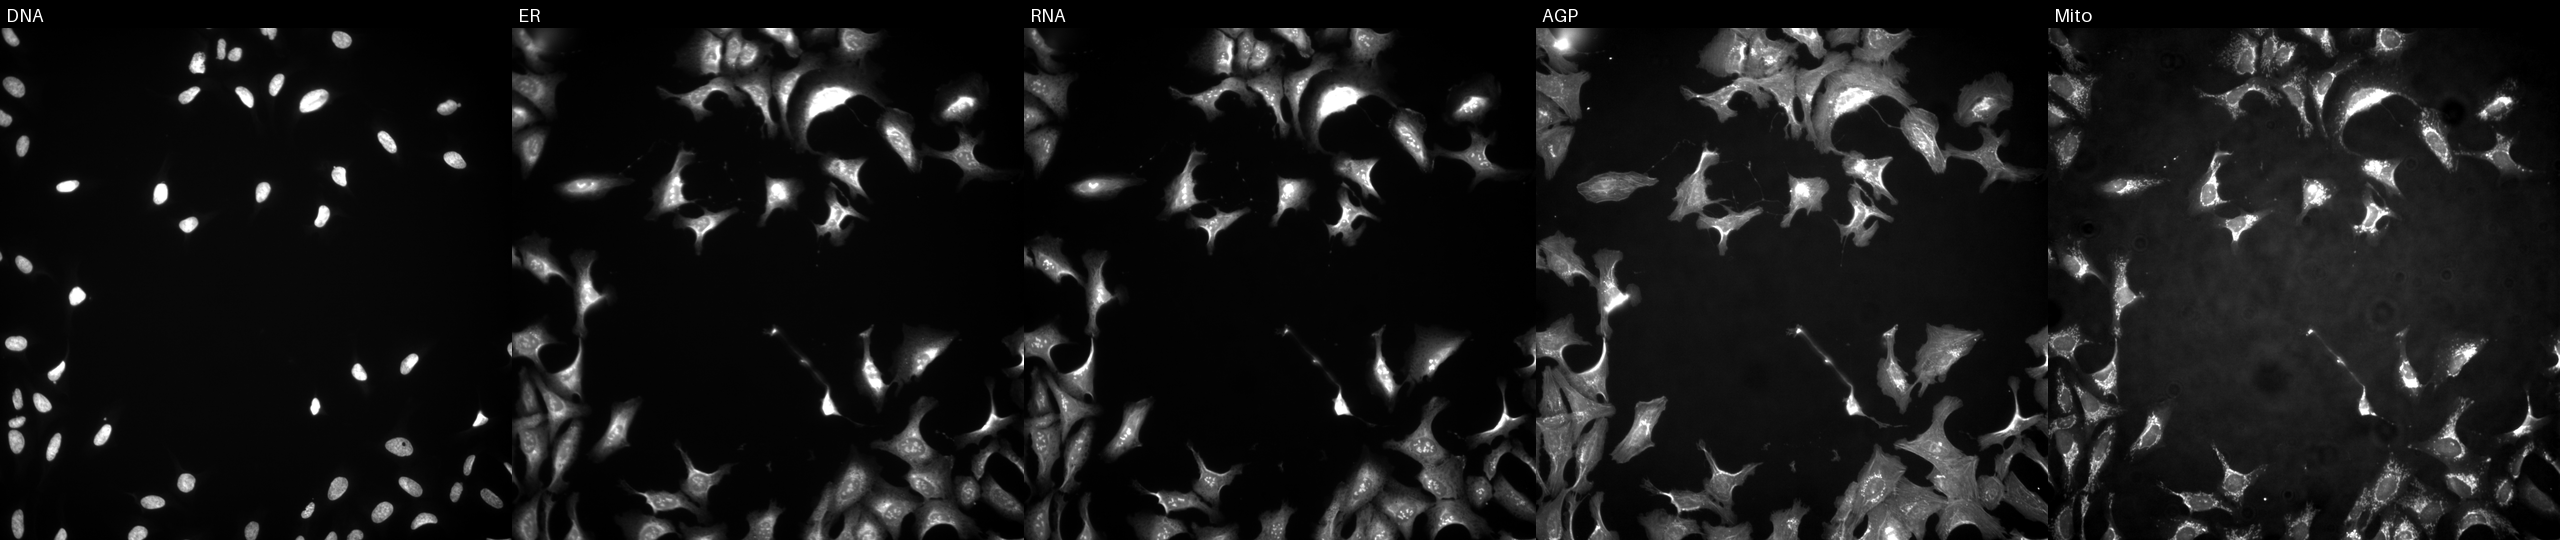
This image strip shows the five Cell Painting channels for a single field of U2OS cells with TMEM87A overexpressed (ORF) (JUMP id JCP2022_902713). Channels (left→right): Hoechst 33342, concanavalin A, SYTO 14, phalloidin and WGA, MitoTracker. Source 4, plate BR00123509, well H02.